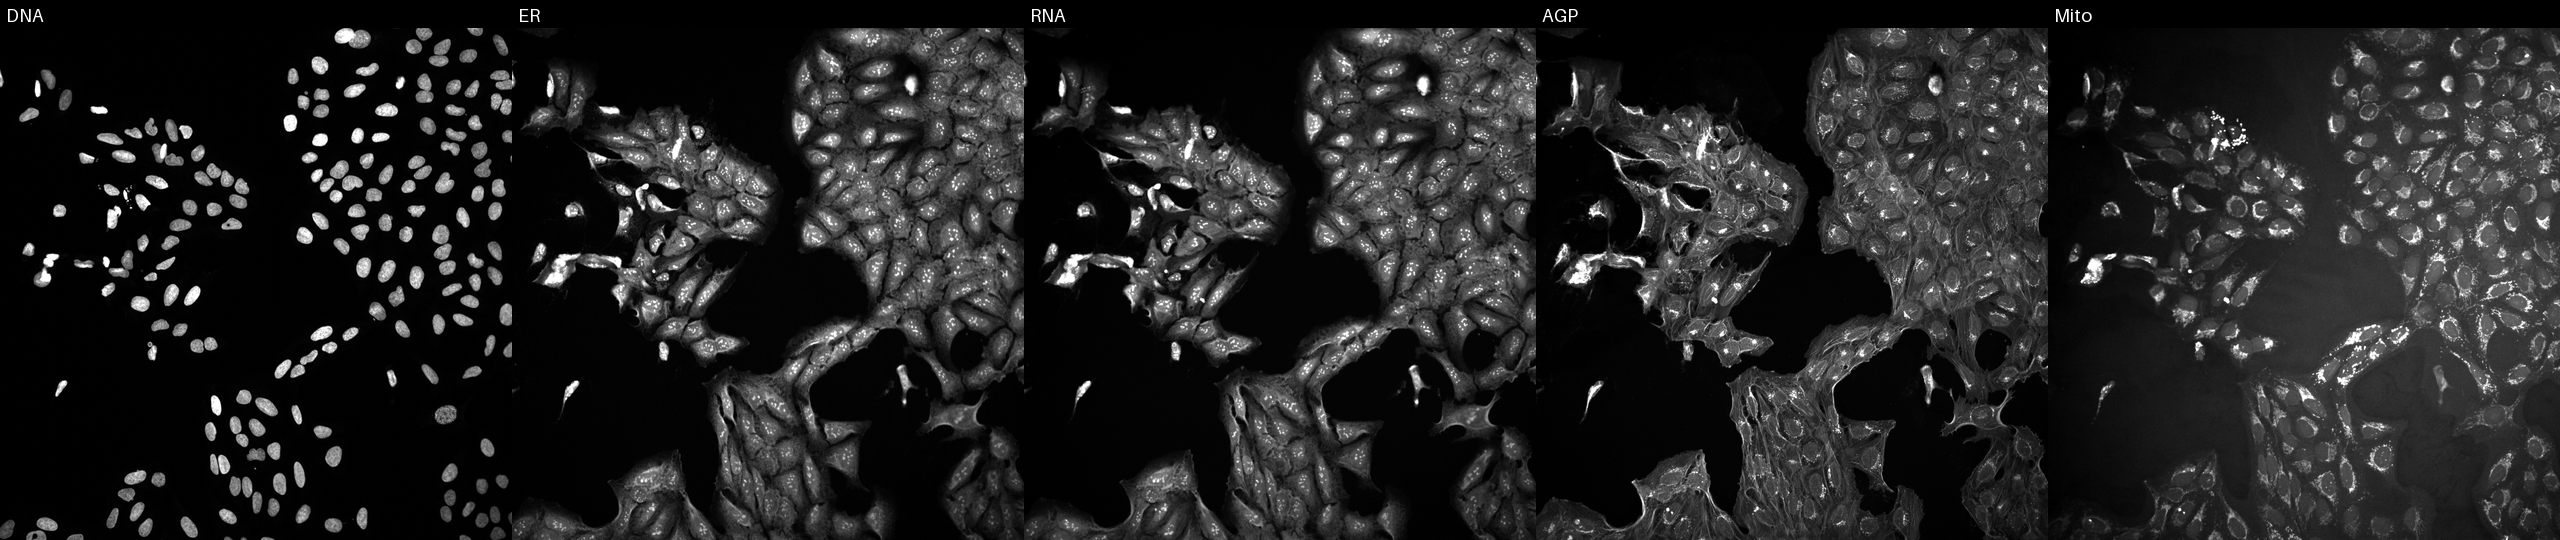
Panels show, left to right, DNA, ER, RNA, AGP, and Mito. U2OS osteosarcoma cells exposed to DMSO alone as a negative control. Cell Painting assay, JUMP-CP dataset.